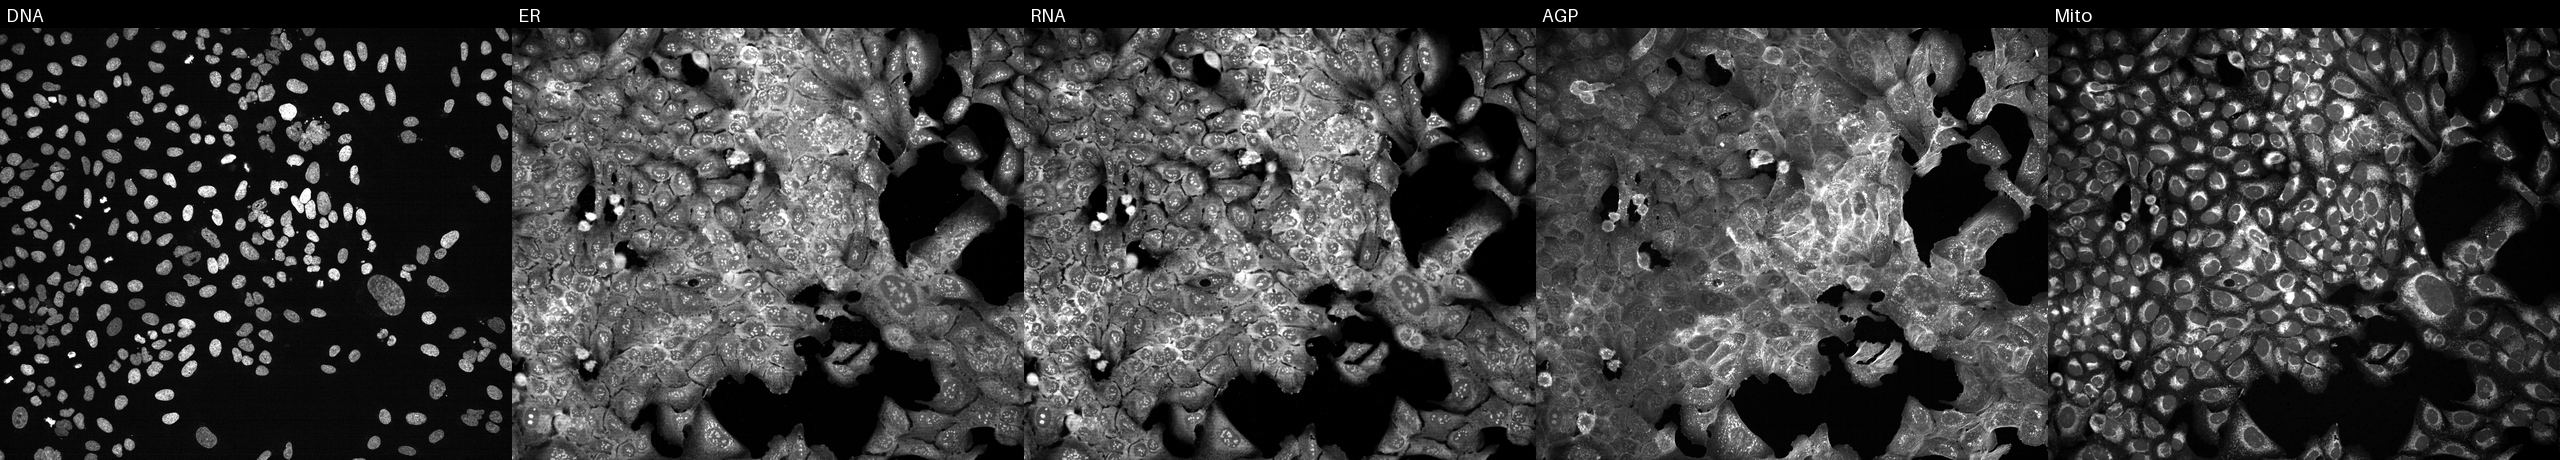
U2OS cells, Cell Painting assay, following CRISPR knockout of RBP3. Channels (left→right): Hoechst 33342, concanavalin A, SYTO 14, phalloidin and WGA, MitoTracker. Each panel is percentile-stretched 16-bit fluorescence.